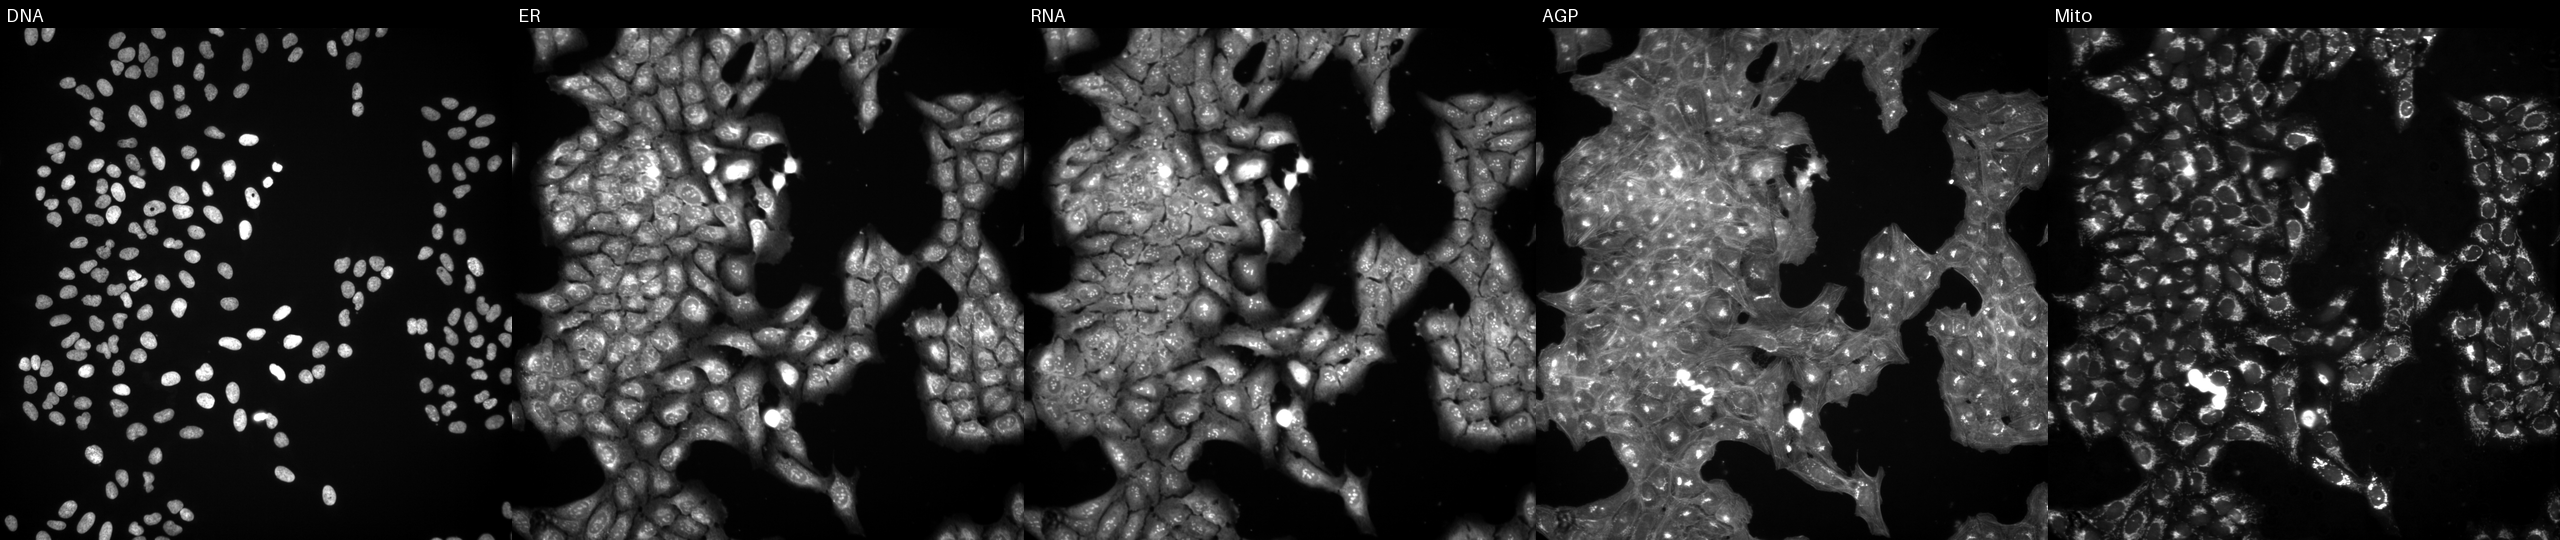
JUMP Cell Painting — COMPOUND plate. U2OS cells perturbed with a small-molecule compound (InChIKey CAMRHMQUOCRPFO-UHFFFAOYSA-N). Panels show, left to right, Hoechst 33342, concanavalin A, SYTO 14, phalloidin and WGA, MitoTracker.